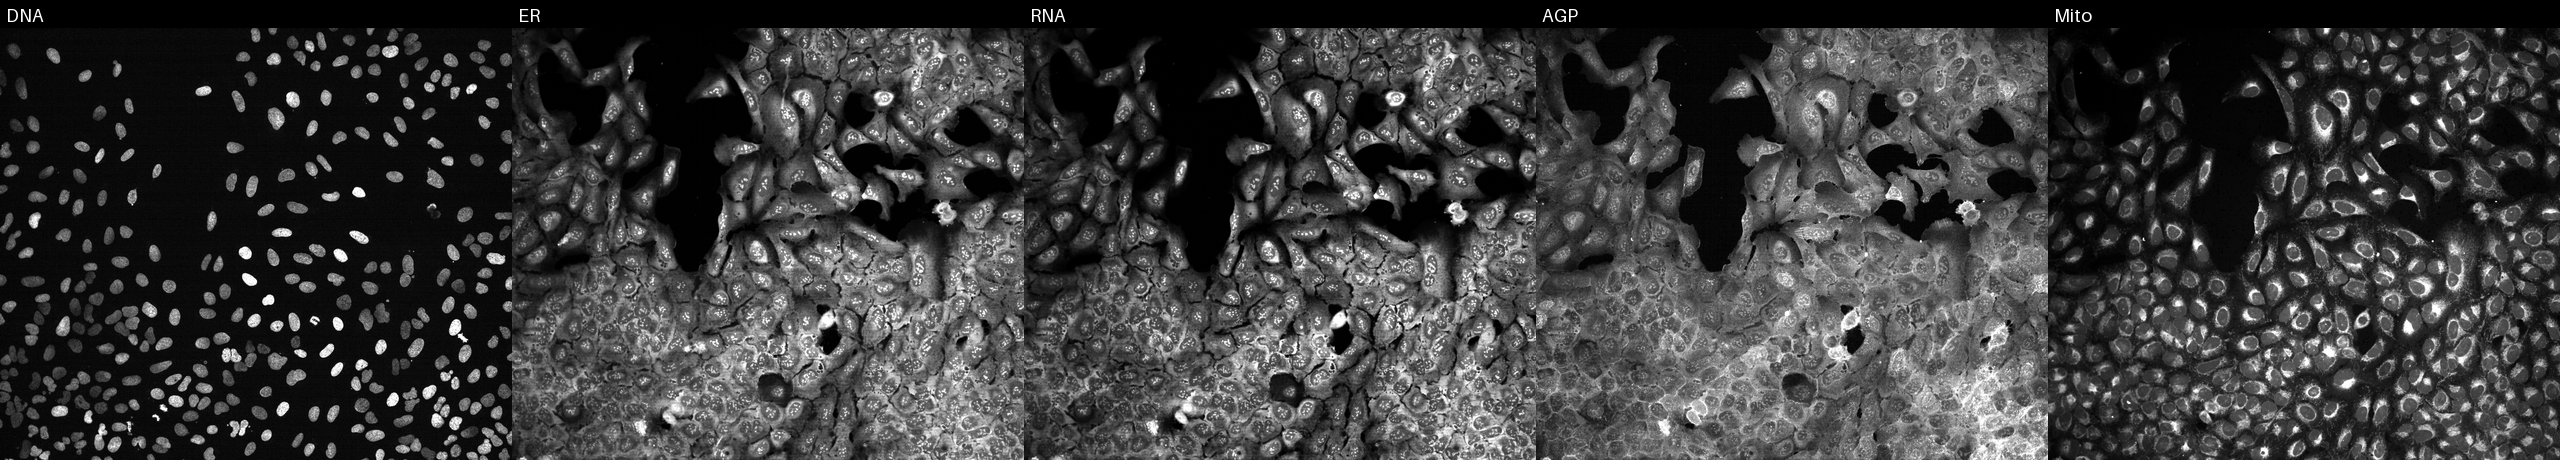
From left to right: DNA (nuclei); ER (endoplasmic reticulum); RNA (nucleoli and cytoplasmic RNA); AGP (actin cytoskeleton, Golgi, and plasma membrane); Mito (mitochondria). U2OS osteosarcoma cells following CRISPR knockout of ATP6V0D2. Cell Painting assay, JUMP-CP dataset.